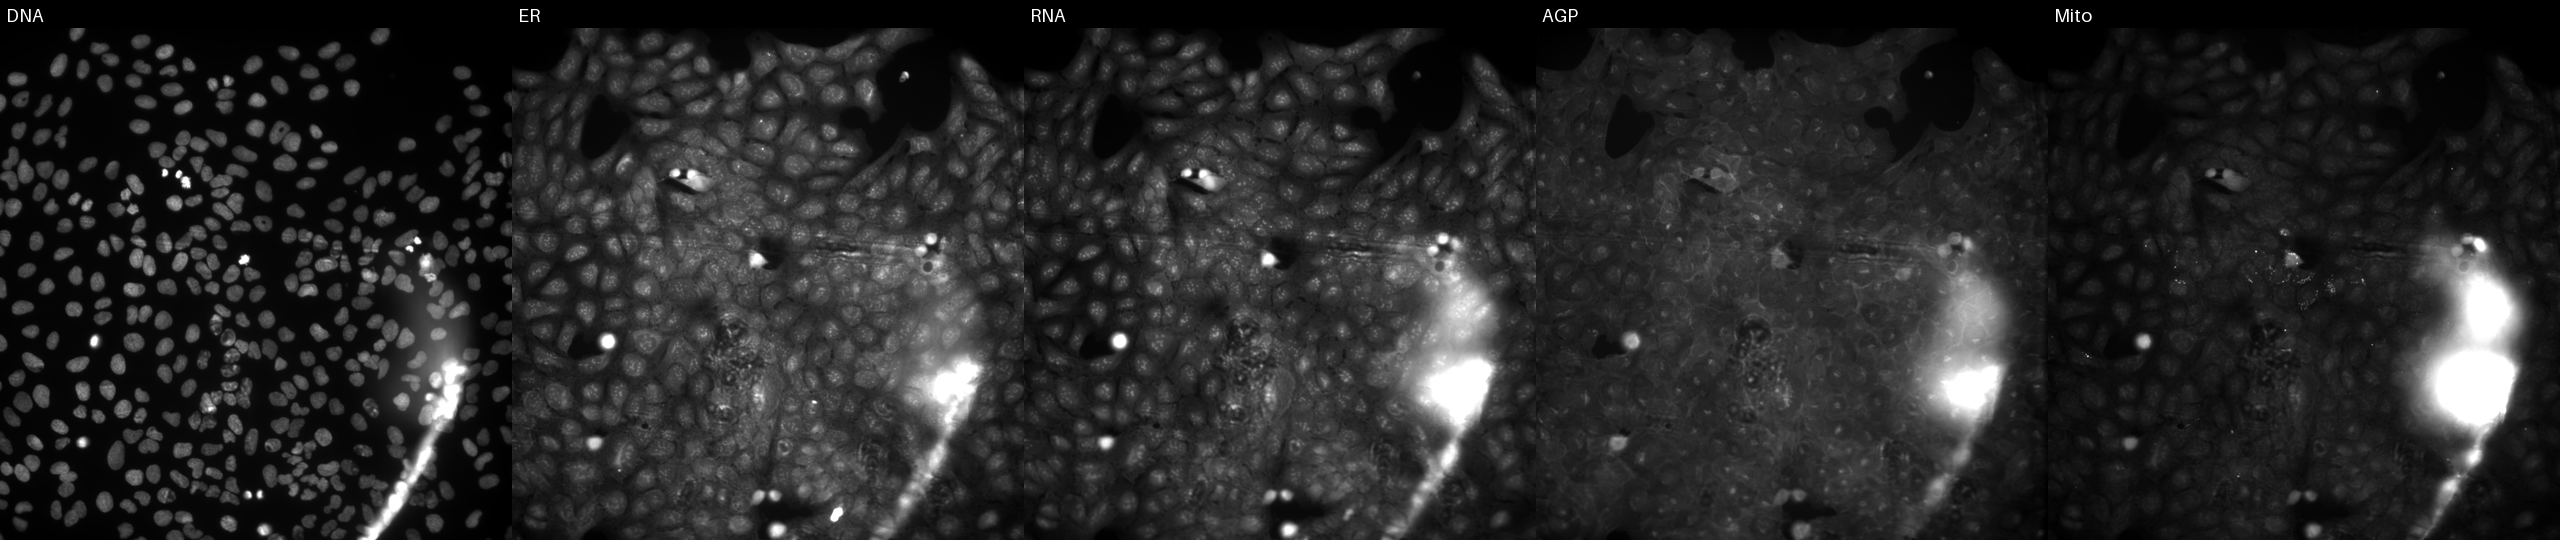
The five panels, left to right, show DNA, ER, RNA, AGP, and Mito. U2OS osteosarcoma cells treated with DMSO vehicle only (negative control). Cell Painting assay, JUMP-CP dataset.